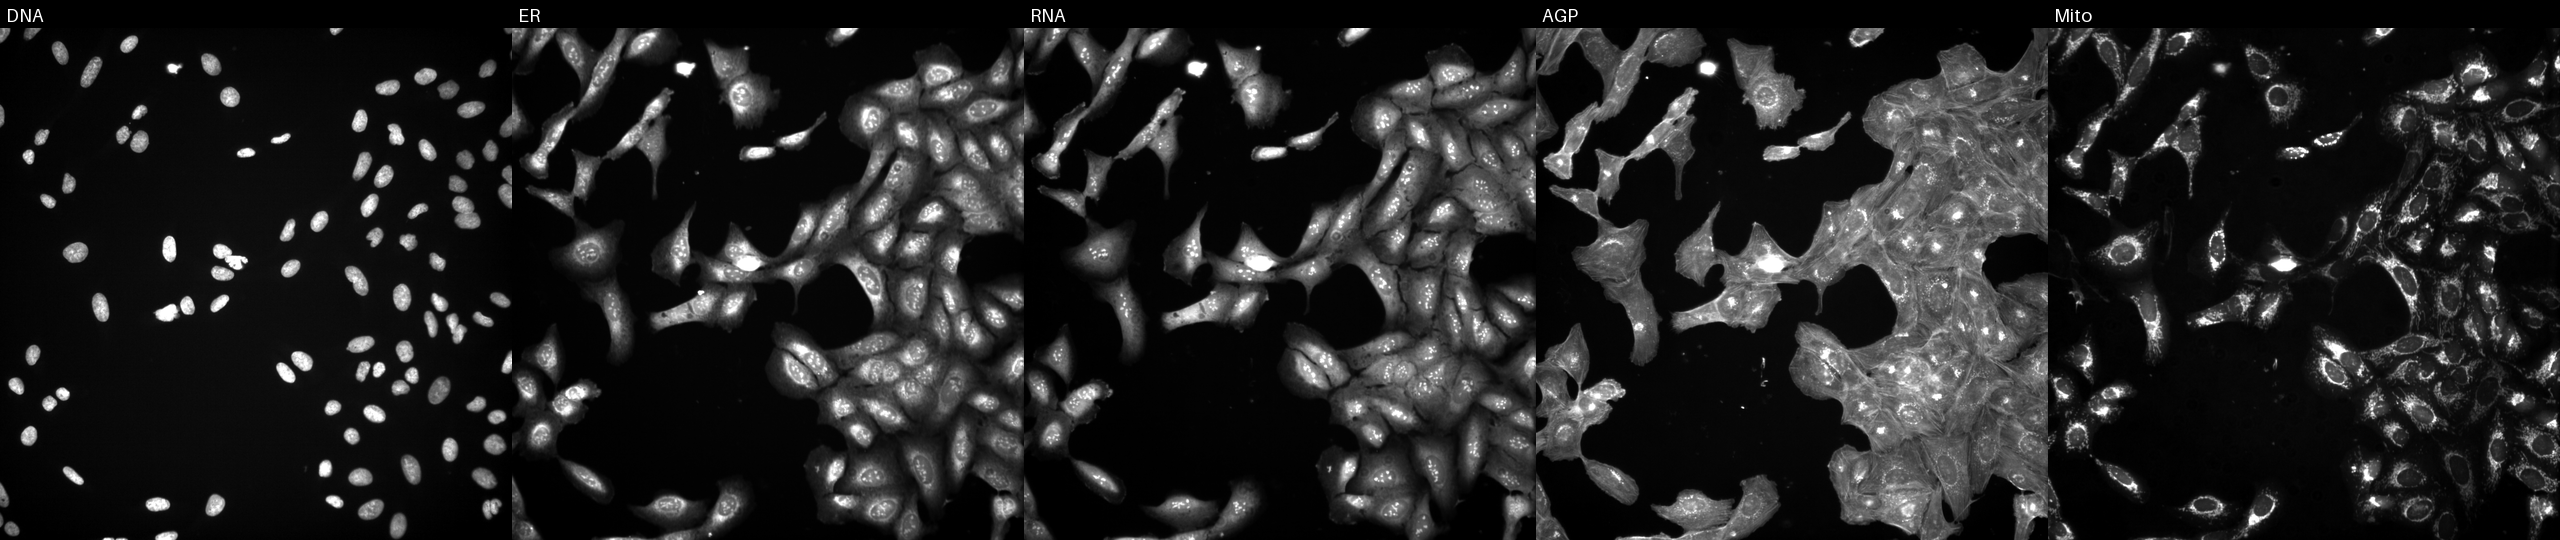
Channels (left→right): DNA, ER, RNA, AGP, and Mito. U2OS osteosarcoma cells perturbed with a small-molecule compound (JUMP id JCP2022_036614). Cell Painting assay, JUMP-CP dataset.